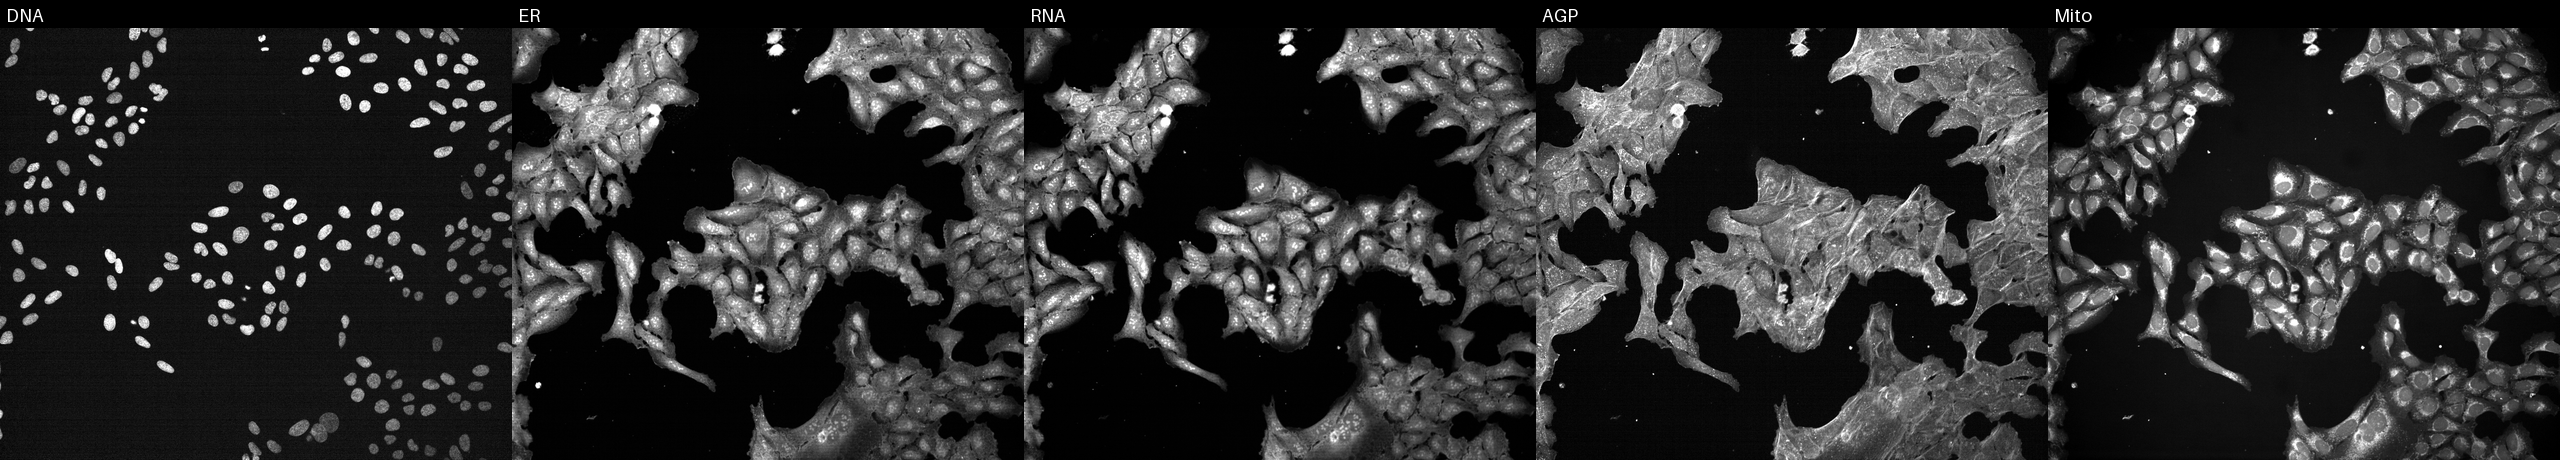
From left to right: Hoechst 33342, concanavalin A, SYTO 14, phalloidin and WGA, MitoTracker. U2OS osteosarcoma cells exposed to DMSO alone as a negative control (JUMP id JCP2022_033924). Cell Painting assay, JUMP-CP dataset.